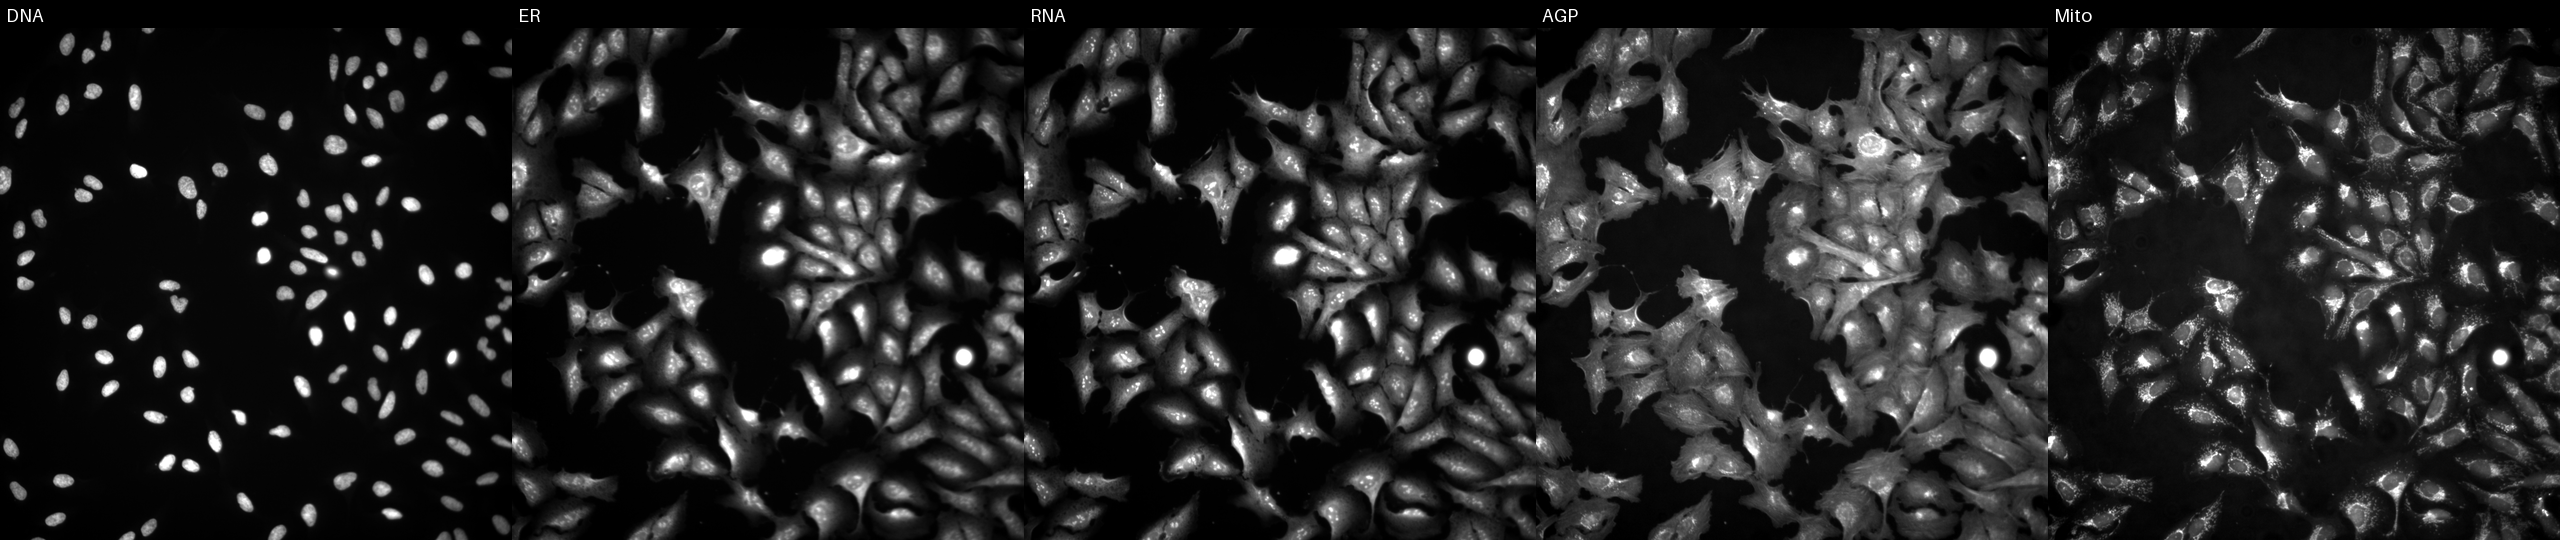
Five-channel Cell Painting image of U2OS cells expressing eGFP (ORF positive control) (JUMP id JCP2022_915132). Channels (left→right): DNA (nuclei); ER (endoplasmic reticulum); RNA (nucleoli and cytoplasmic RNA); AGP (actin cytoskeleton, Golgi, and plasma membrane); Mito (mitochondria). Source 4, plate BR00124787, well P18.